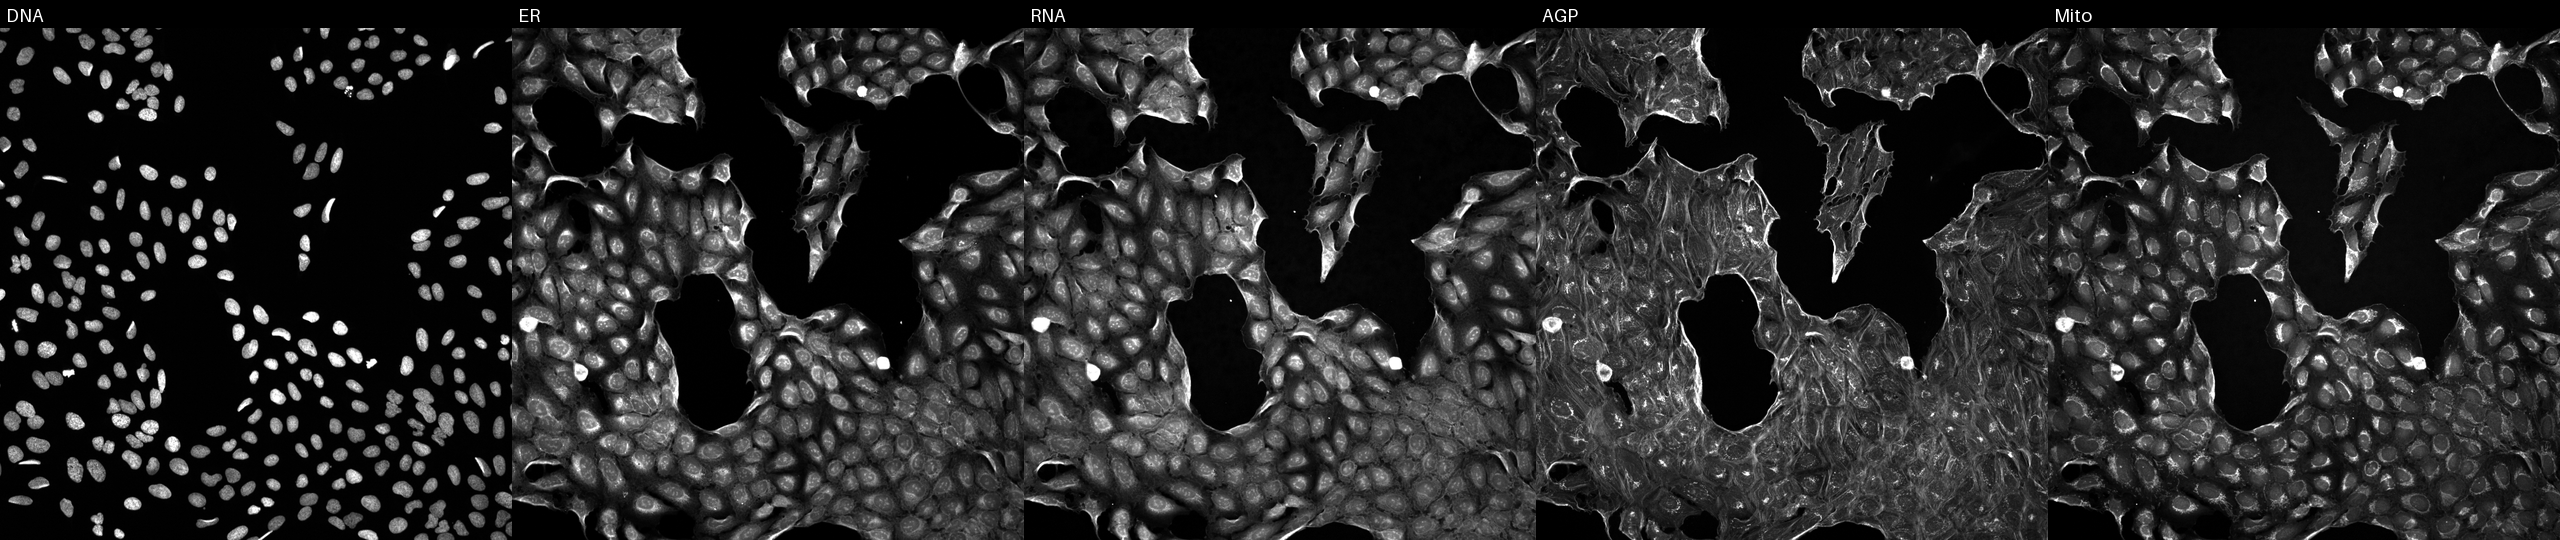
U2OS cells, Cell Painting assay, exposed to DMSO alone as a negative control. Channels (left→right): Hoechst 33342, concanavalin A, SYTO 14, phalloidin and WGA, MitoTracker. Each panel is percentile-stretched 16-bit fluorescence. Source 5, plate ACPJUM012, well M03.